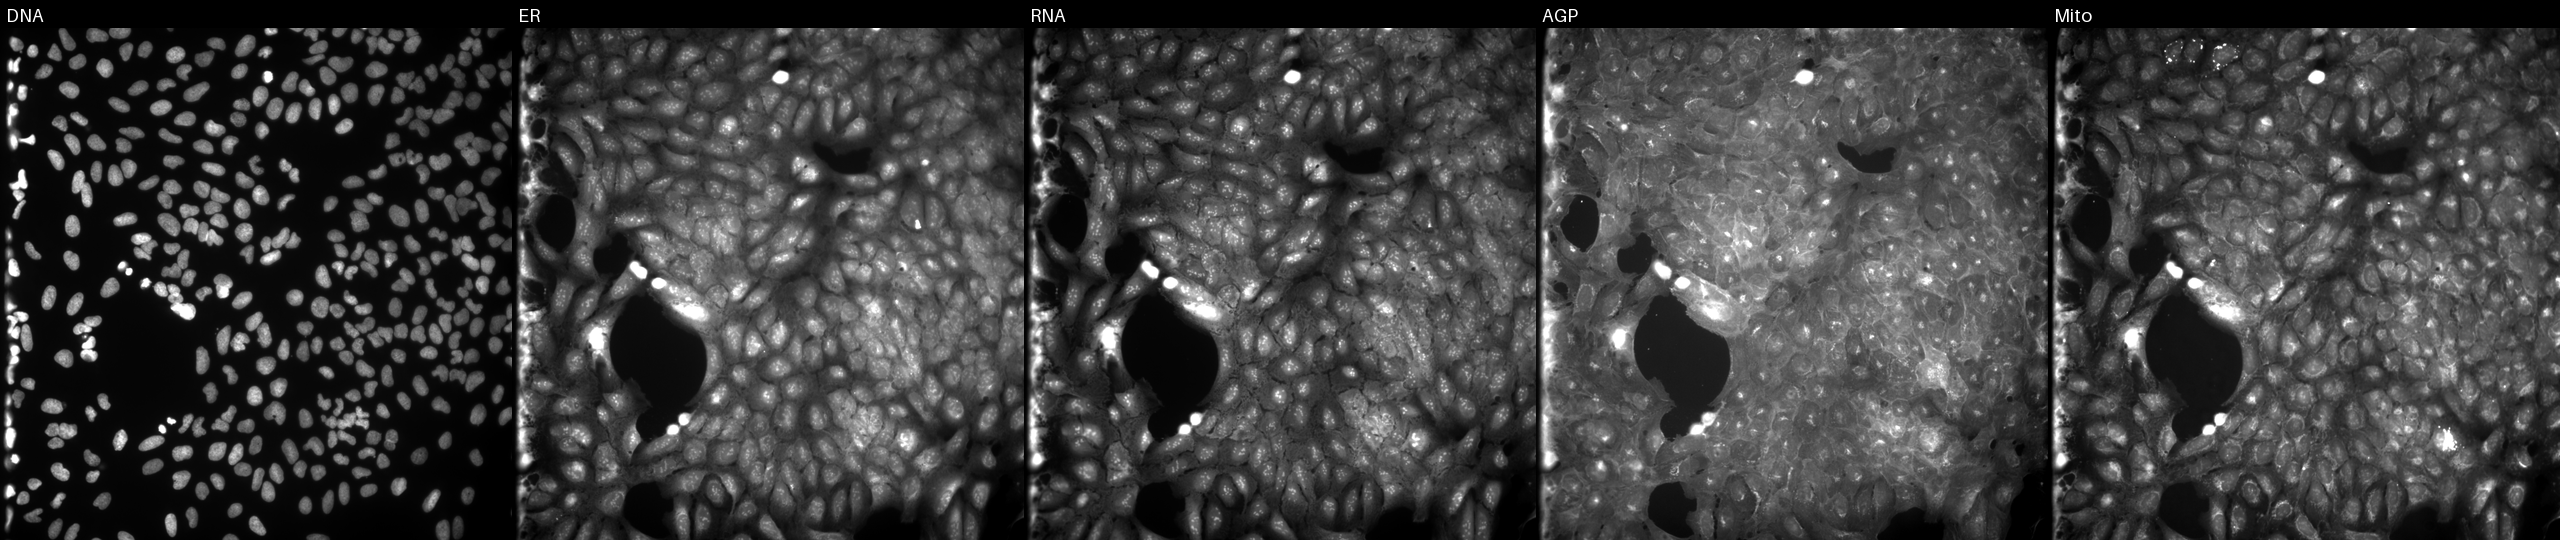
U2OS cells, Cell Painting assay, exposed to a small-molecule compound (JUMP id JCP2022_097785). From left to right: Hoechst 33342, concanavalin A, SYTO 14, phalloidin and WGA, MitoTracker. Each panel is percentile-stretched 16-bit fluorescence. Source 9, plate GR00003381, well M10.